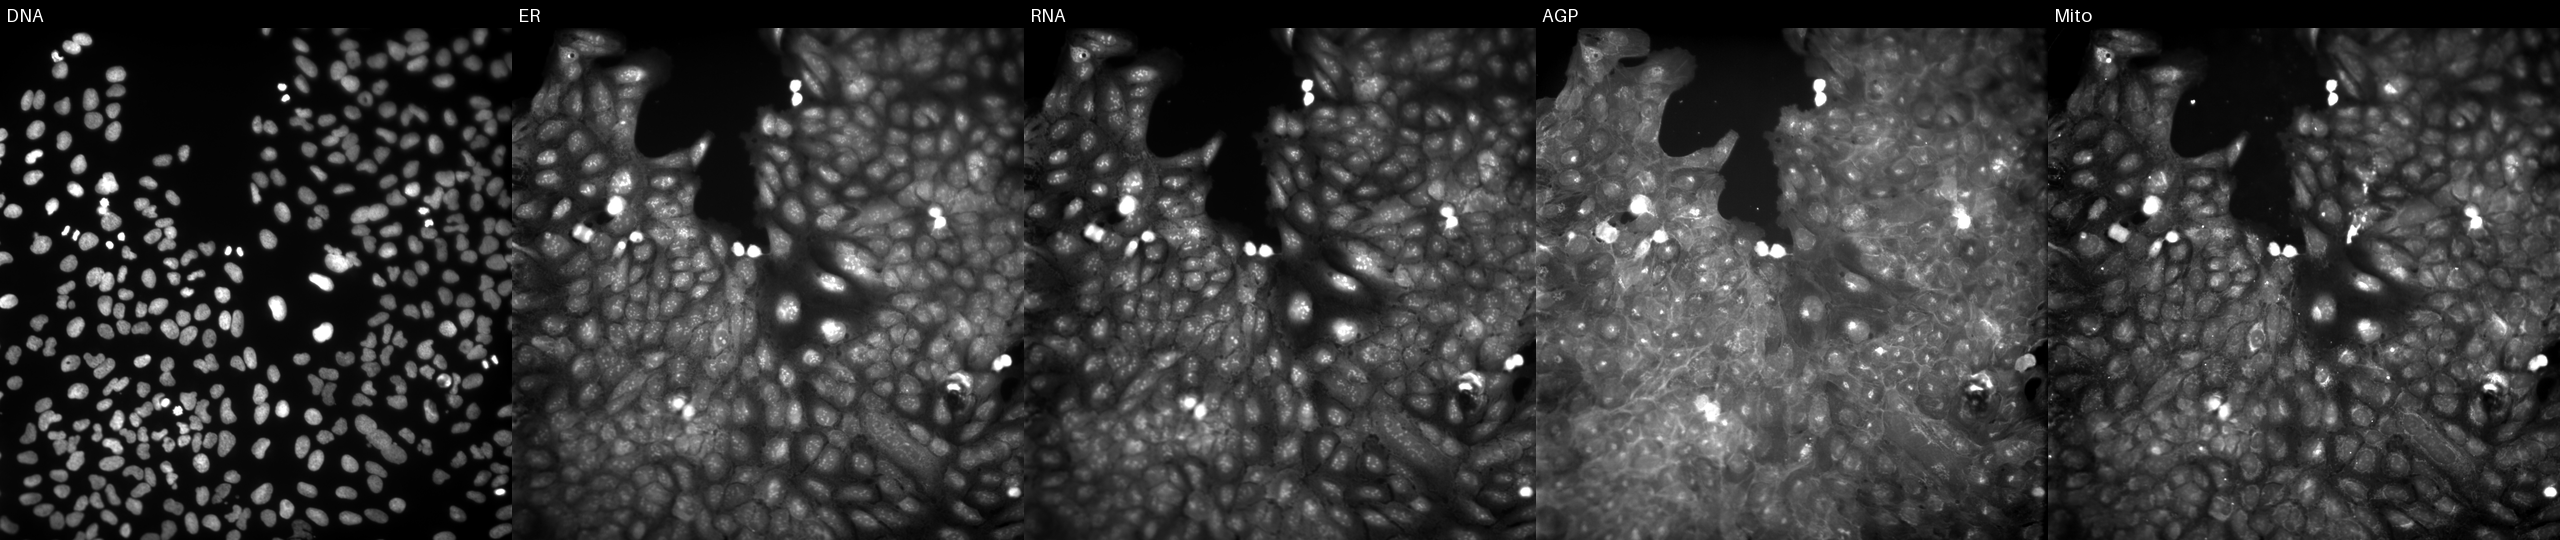
High-content fluorescence microscopy (Cell Painting). Cell line: U2OS. Perturbation: exposed to a small-molecule compound (InChIKey WRXCHSCIITVFRJ-UHFFFAOYSA-N) (JUMP id JCP2022_100780). Channels (left→right): Hoechst 33342, concanavalin A, SYTO 14, phalloidin and WGA, MitoTracker.